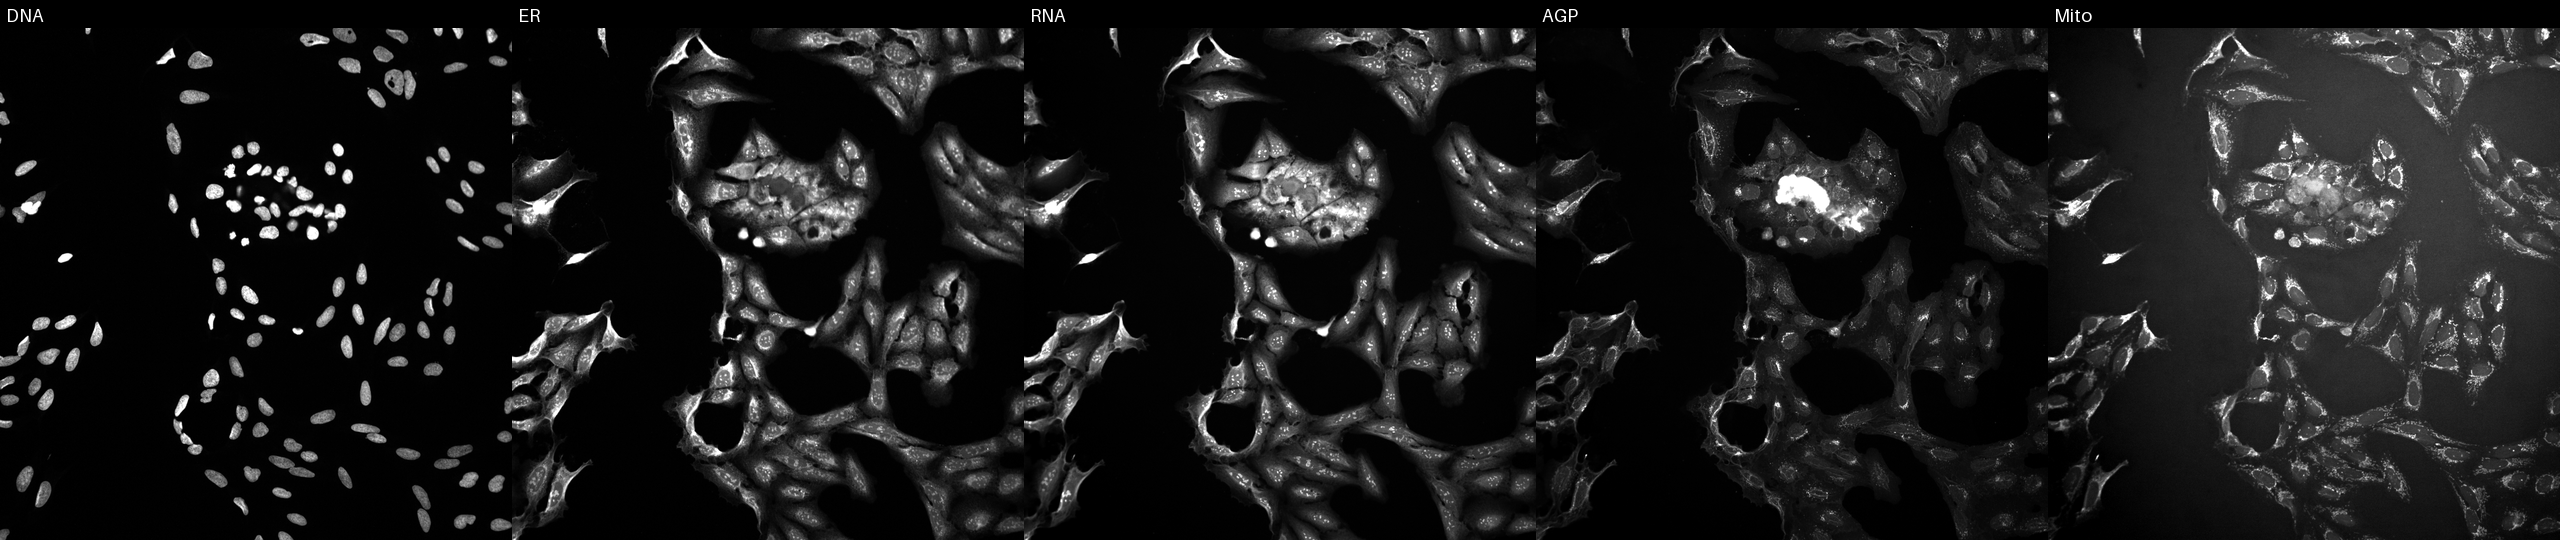
High-content fluorescence microscopy (Cell Painting). Cell line: U2OS. Perturbation: perturbed with a small-molecule compound (InChIKey XDJCLCLBSGGNKS-UHFFFAOYSA-N). From left to right: DNA (nuclei); ER (endoplasmic reticulum); RNA (nucleoli and cytoplasmic RNA); AGP (actin cytoskeleton, Golgi, and plasma membrane); Mito (mitochondria). Source 10, plate Dest210803-153958, well H13.